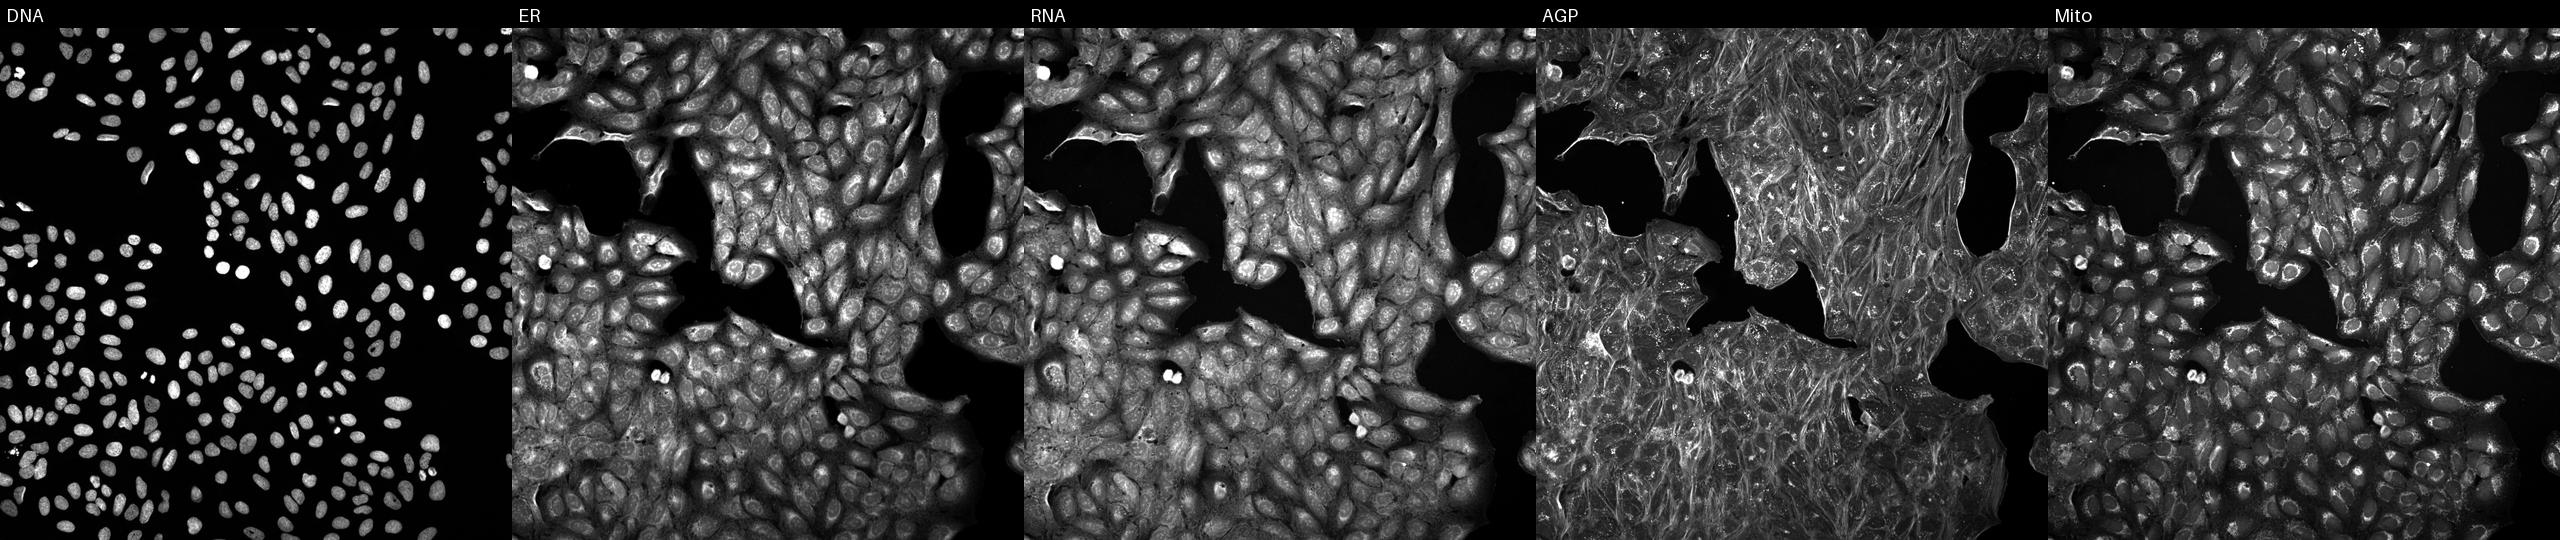
JUMP Cell Painting — TARGET2 plate. U2OS cells treated with a small-molecule compound (InChIKey VHHVPDKNKPNKHY-UHFFFAOYSA-N). The five panels, left to right, show DNA, ER, RNA, AGP, and Mito.